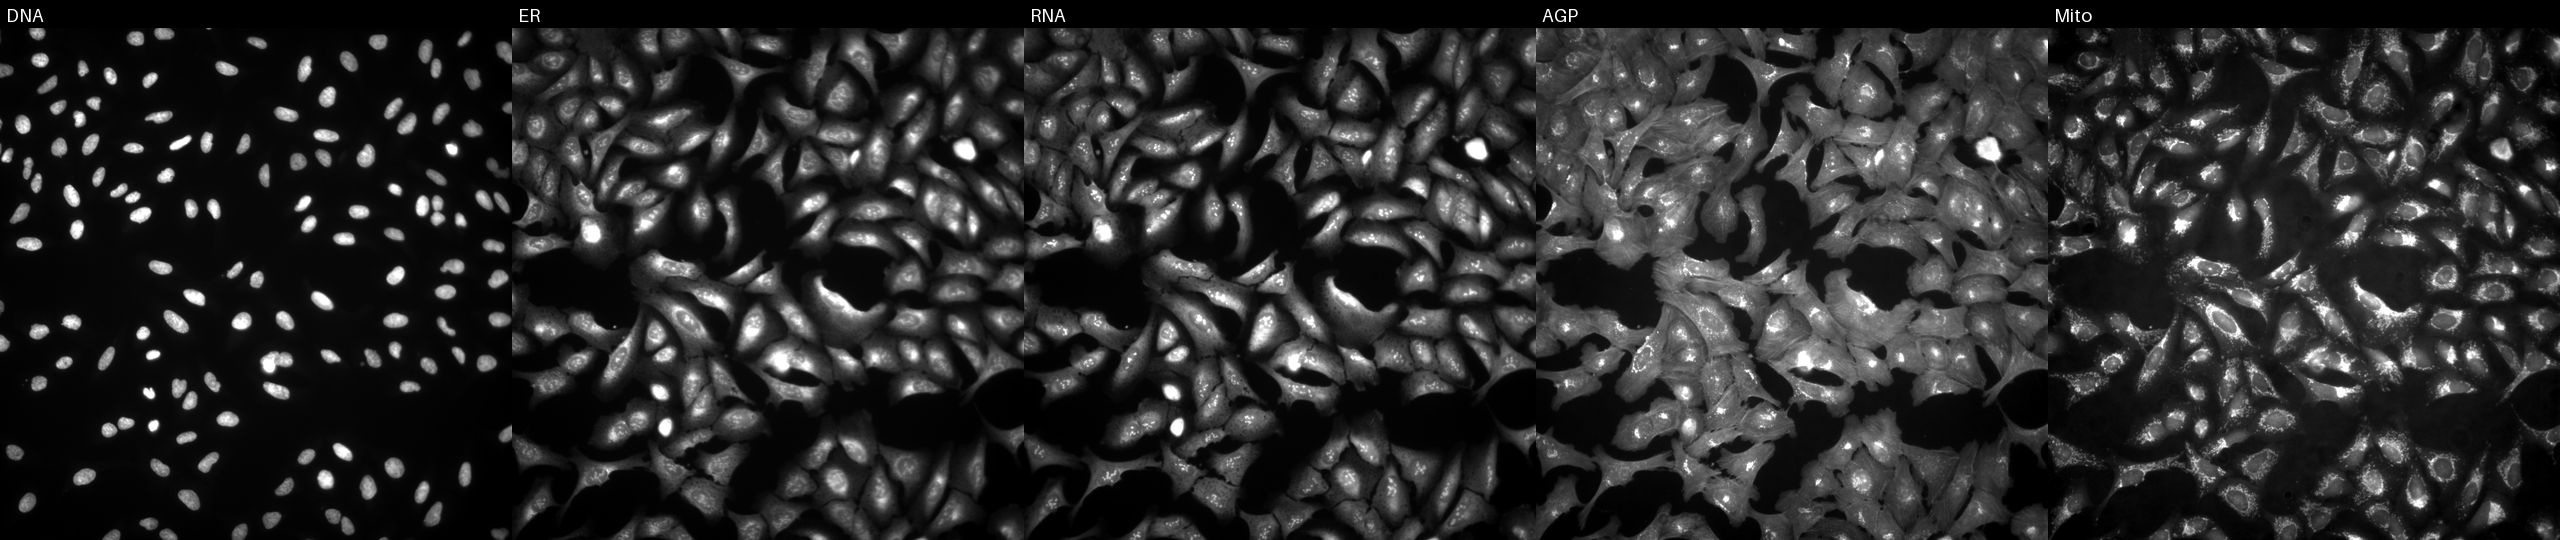
JUMP Cell Painting — ORF plate. U2OS cells expressing LacZ (ORF negative control) (JUMP id JCP2022_915131). The five panels, left to right, show DNA (nuclei); ER (endoplasmic reticulum); RNA (nucleoli and cytoplasmic RNA); AGP (actin cytoskeleton, Golgi, and plasma membrane); Mito (mitochondria).